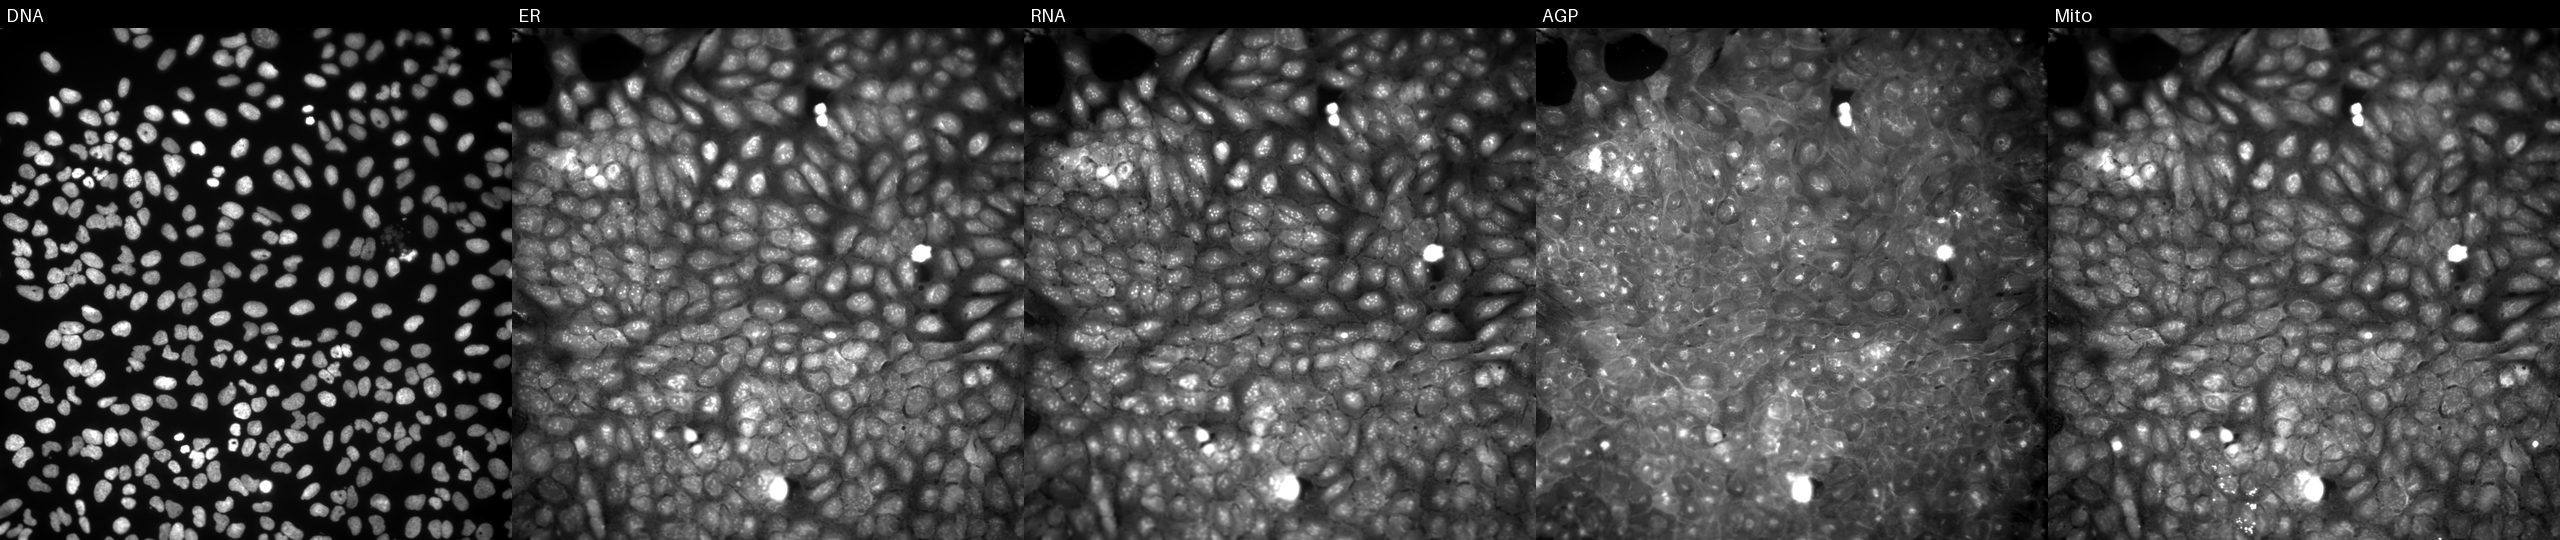
This image strip shows the five Cell Painting channels for a single field of U2OS cells perturbed with a small-molecule compound (InChIKey ADJJHTKFPPOEAH-UHFFFAOYSA-N) (JUMP id JCP2022_000661). The five panels, left to right, show DNA (nuclei); ER (endoplasmic reticulum); RNA (nucleoli and cytoplasmic RNA); AGP (actin cytoskeleton, Golgi, and plasma membrane); Mito (mitochondria).